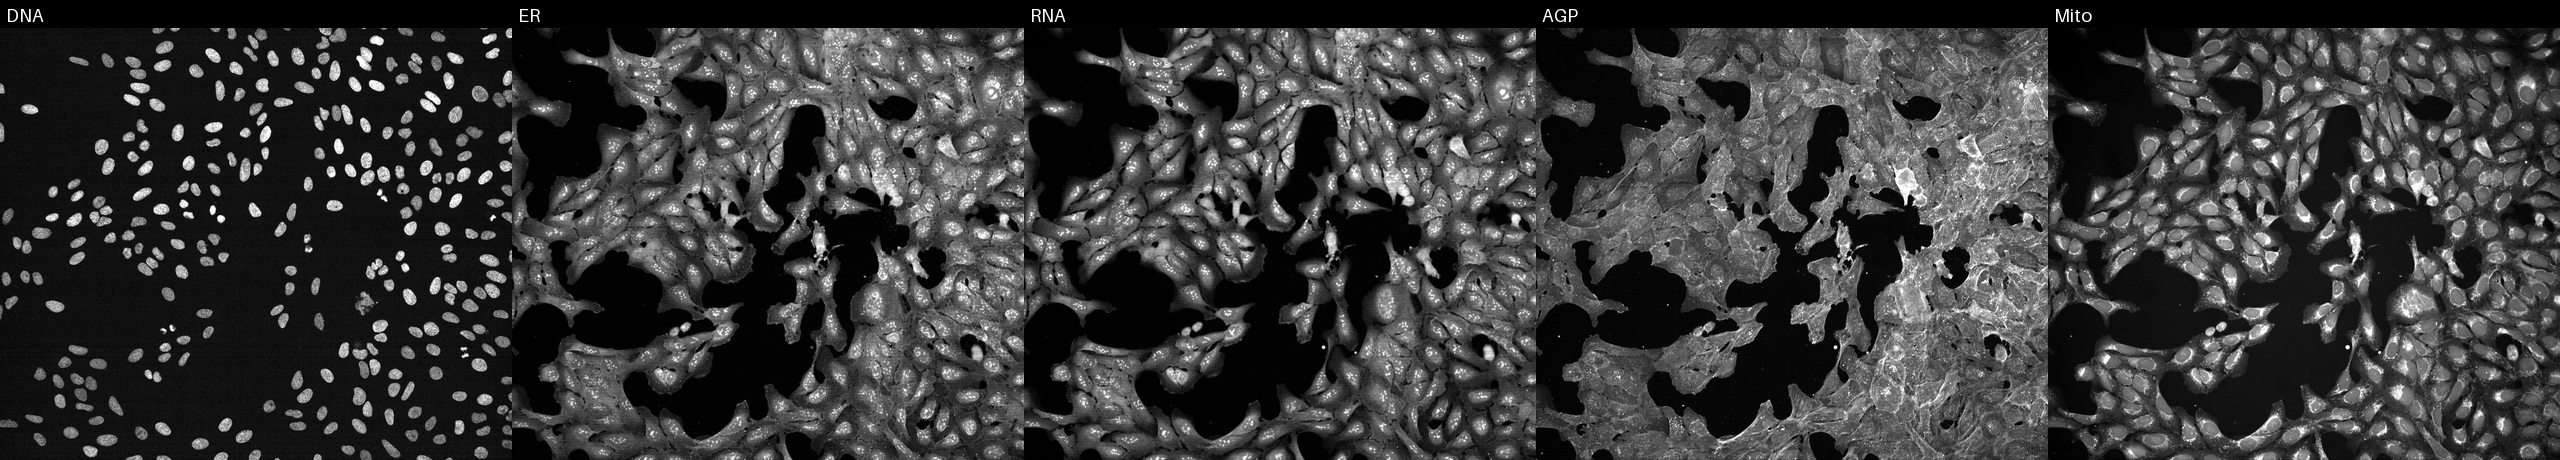
U2OS cells, Cell Painting assay, treated with a small-molecule compound (InChIKey RRGUKTPIGVIEKM-UHFFFAOYSA-N) (JUMP id JCP2022_080224). Channels (left→right): DNA (nuclei); ER (endoplasmic reticulum); RNA (nucleoli and cytoplasmic RNA); AGP (actin cytoskeleton, Golgi, and plasma membrane); Mito (mitochondria). Each panel is percentile-stretched 16-bit fluorescence.